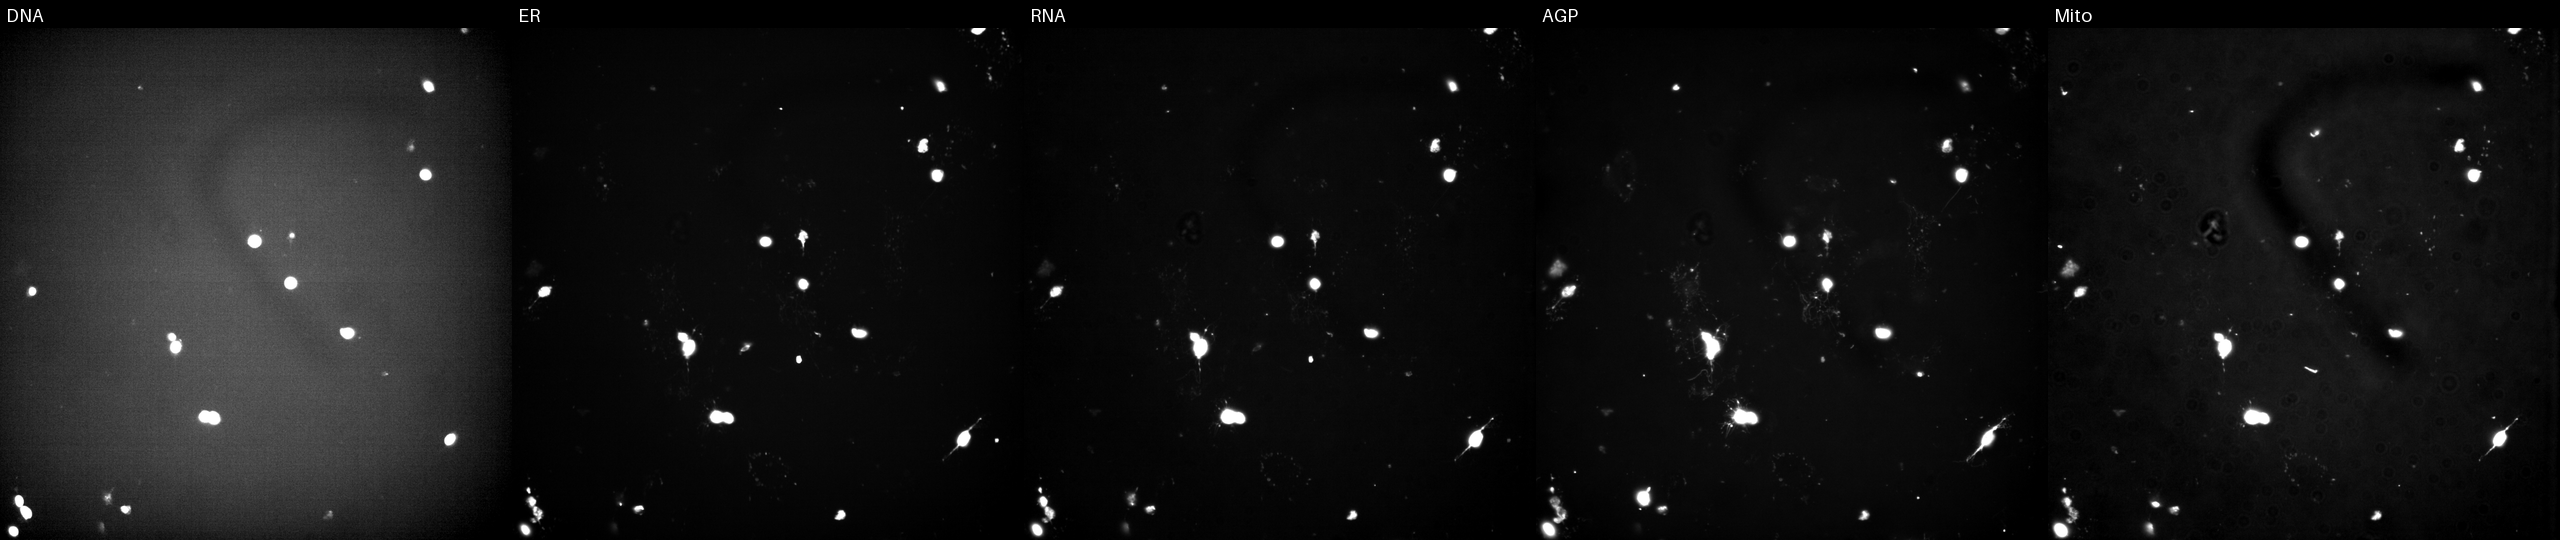
Channels (left→right): Hoechst 33342, concanavalin A, SYTO 14, phalloidin and WGA, MitoTracker. U2OS osteosarcoma cells exposed to a small-molecule compound (InChIKey IAYGCINLNONXHY-UHFFFAOYSA-N). Cell Painting assay, JUMP-CP dataset.